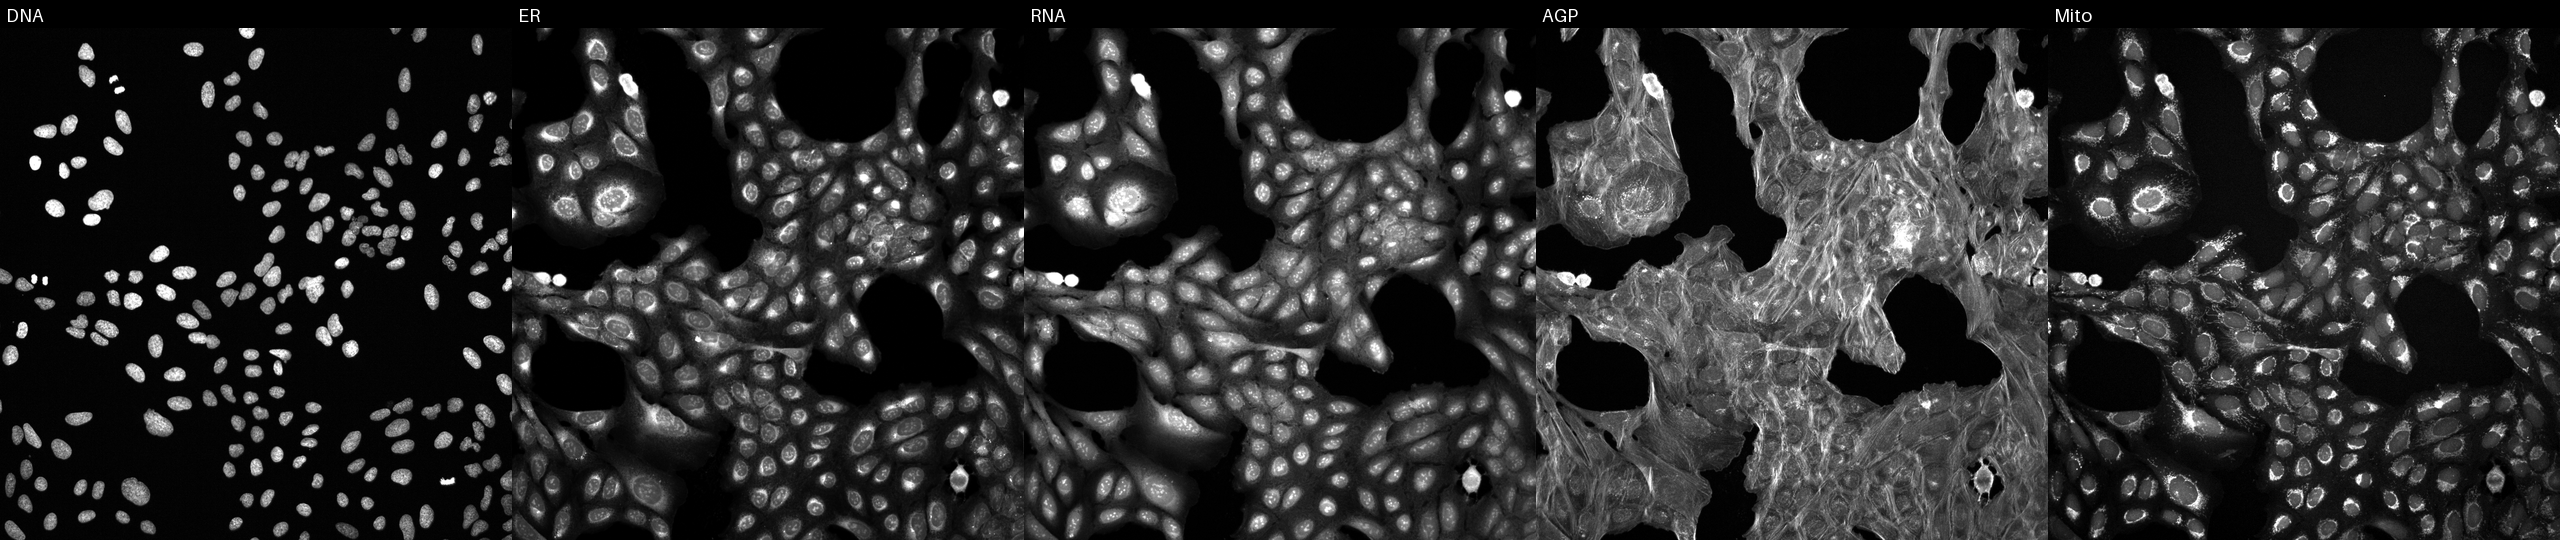
Five-channel Cell Painting image of U2OS cells exposed to a small-molecule compound (InChIKey ODUOJXZPIYUATO-UHFFFAOYSA-N). From left to right: DNA, ER, RNA, AGP, and Mito.